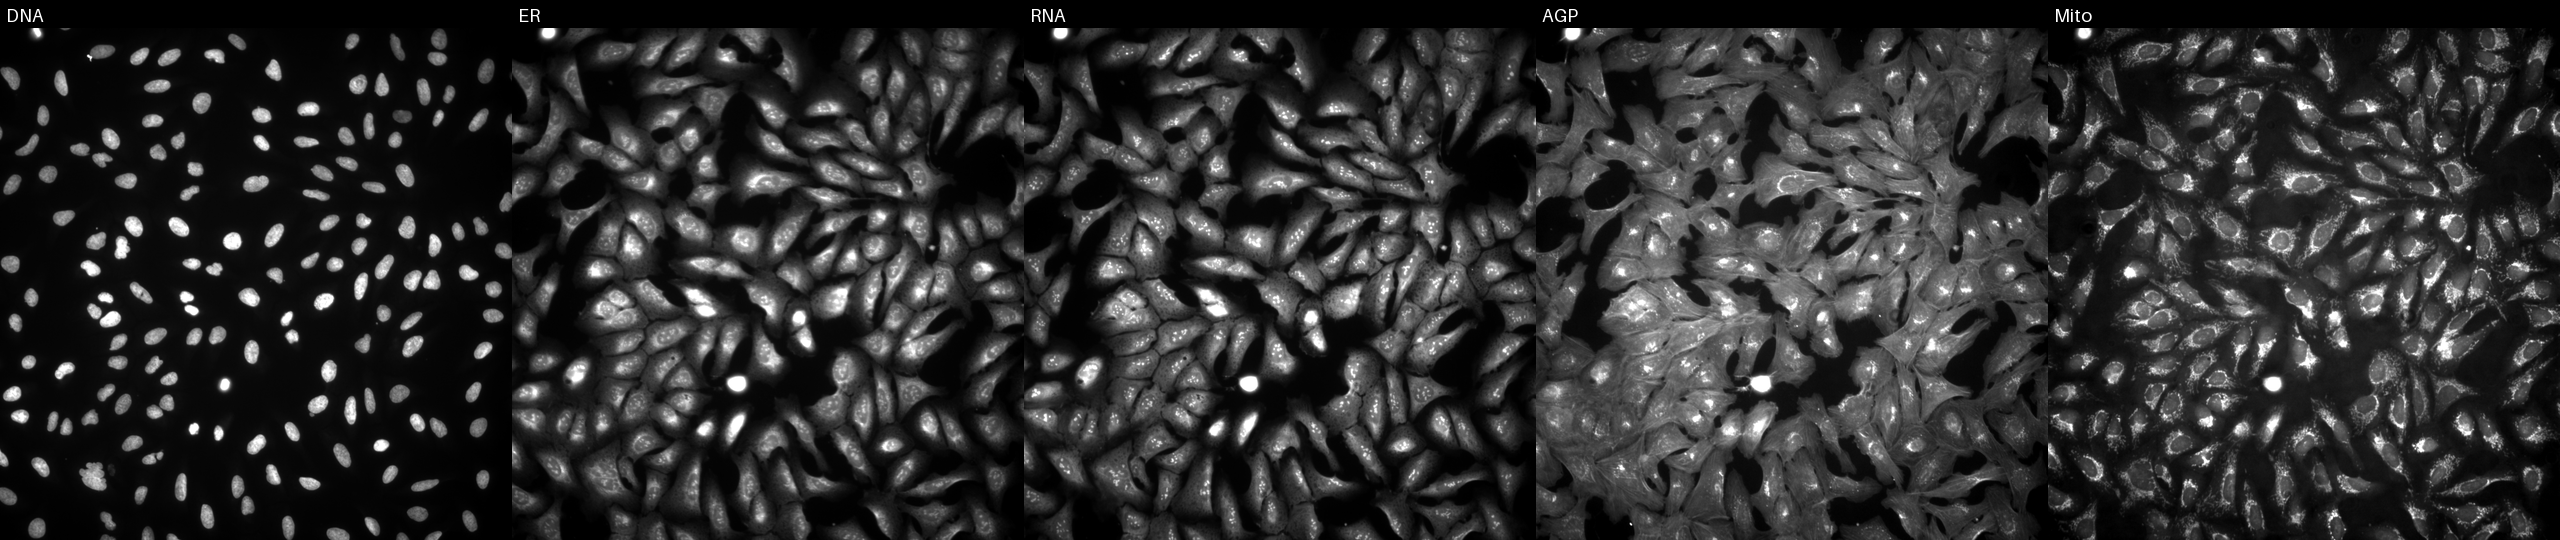
High-content fluorescence microscopy (Cell Painting). Cell line: U2OS. Perturbation: transduced with an ORF construct for MGP. From left to right: DNA (nuclei); ER (endoplasmic reticulum); RNA (nucleoli and cytoplasmic RNA); AGP (actin cytoskeleton, Golgi, and plasma membrane); Mito (mitochondria).